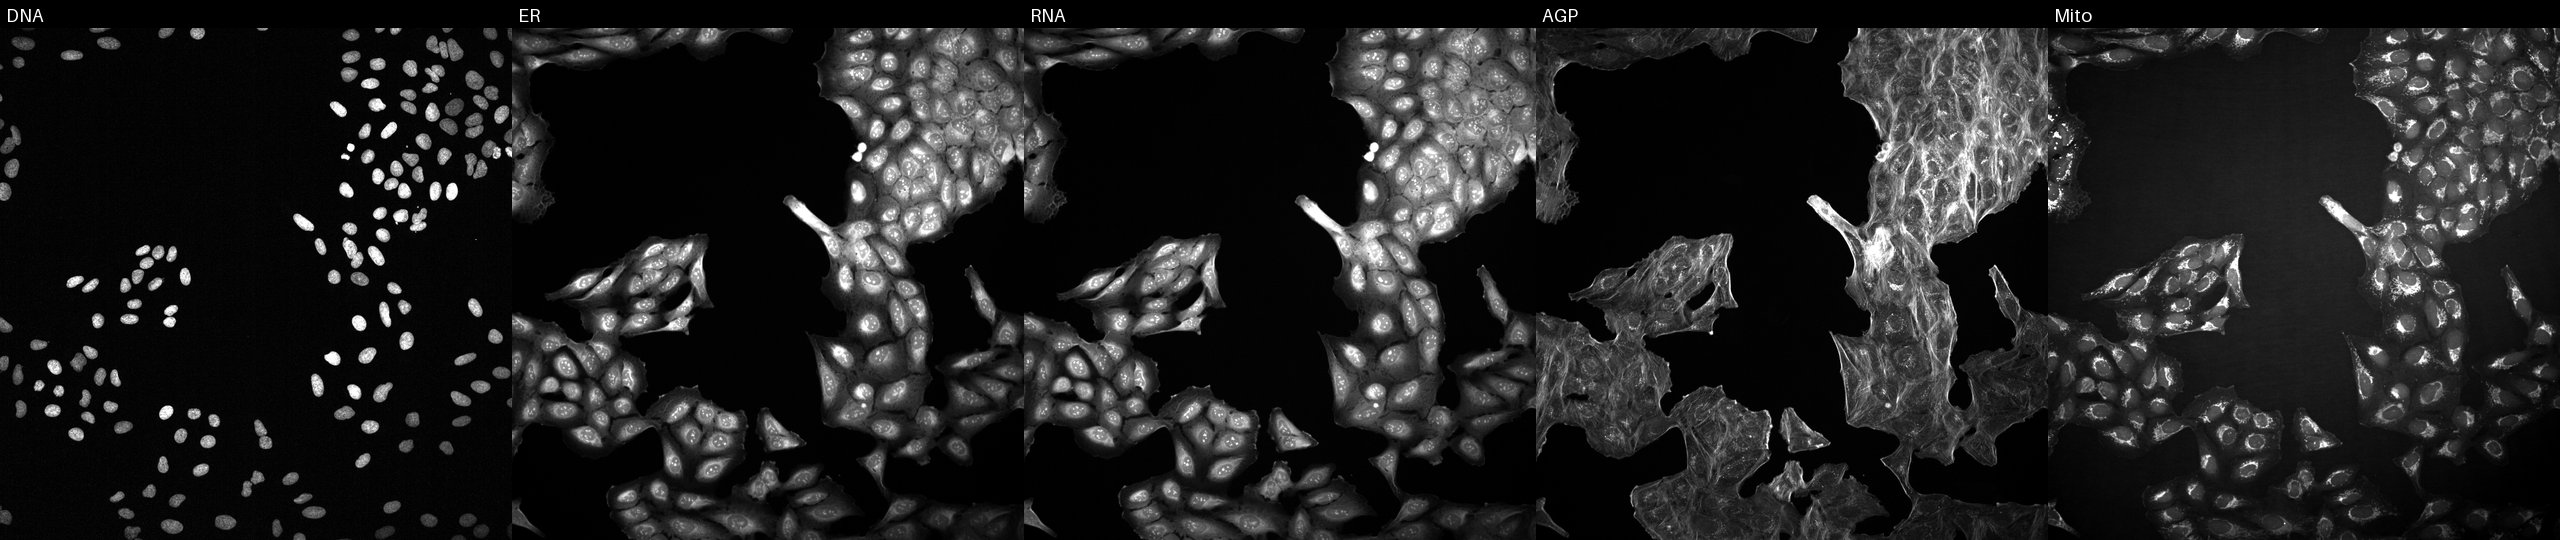
Five-channel Cell Painting image of U2OS cells perturbed with a small-molecule compound (InChIKey BGNUEYTZEMPBRS-UHFFFAOYSA-N). From left to right: Hoechst 33342, concanavalin A, SYTO 14, phalloidin and WGA, MitoTracker. Source 2, plate 1053601763, well O20.